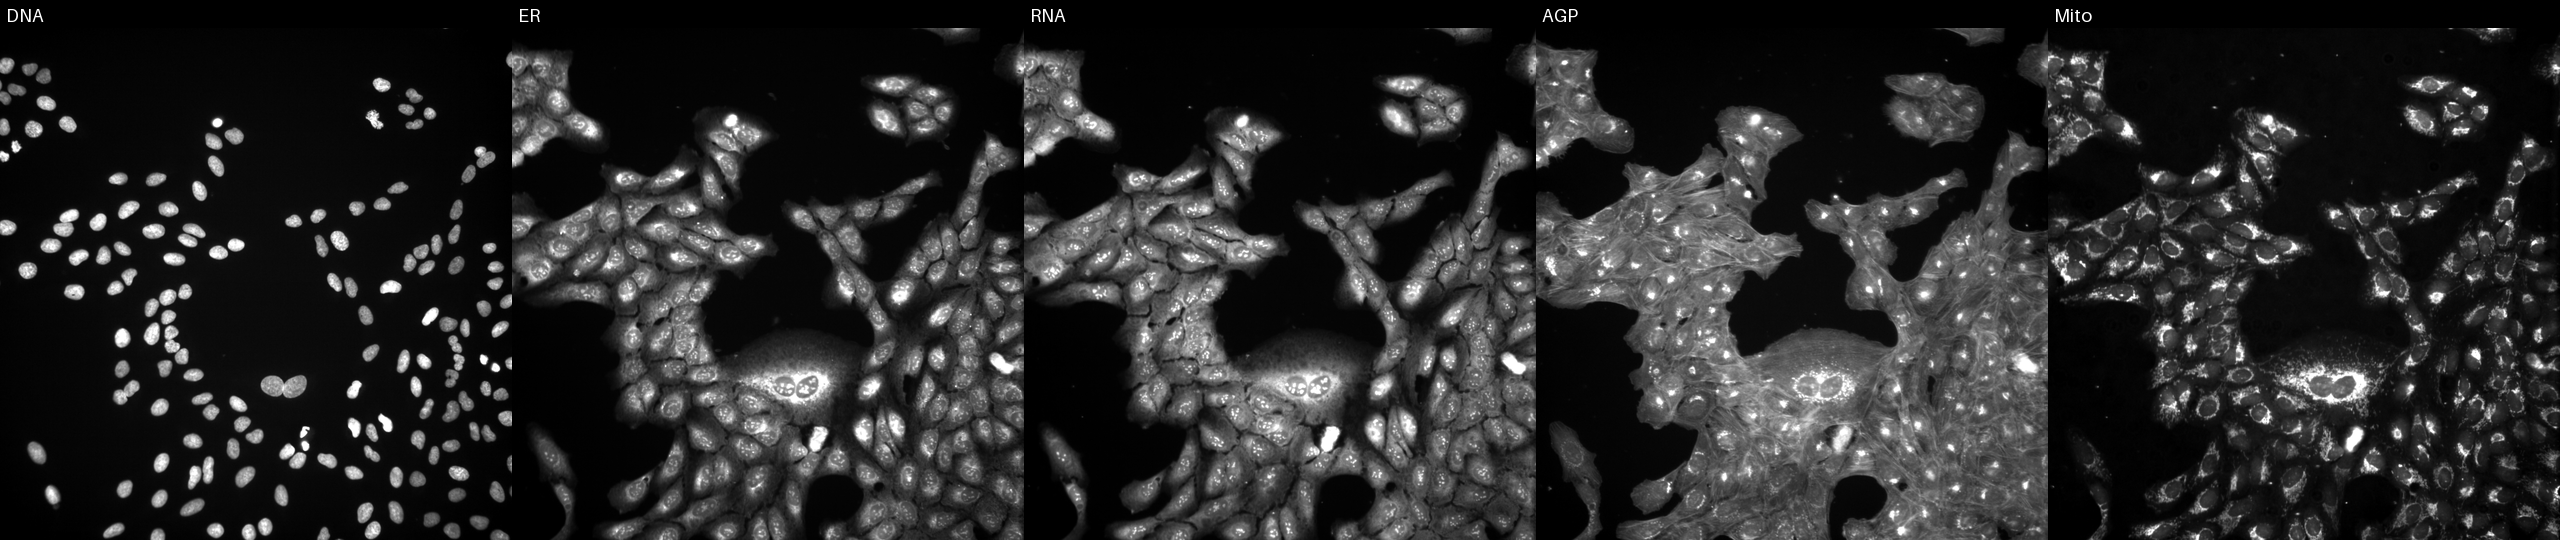
Panels show, left to right, Hoechst 33342, concanavalin A, SYTO 14, phalloidin and WGA, MitoTracker. U2OS osteosarcoma cells treated with DMSO vehicle only (negative control) (JUMP id JCP2022_033924). Cell Painting assay, JUMP-CP dataset. Source 3, plate JCPQC052, well I20.